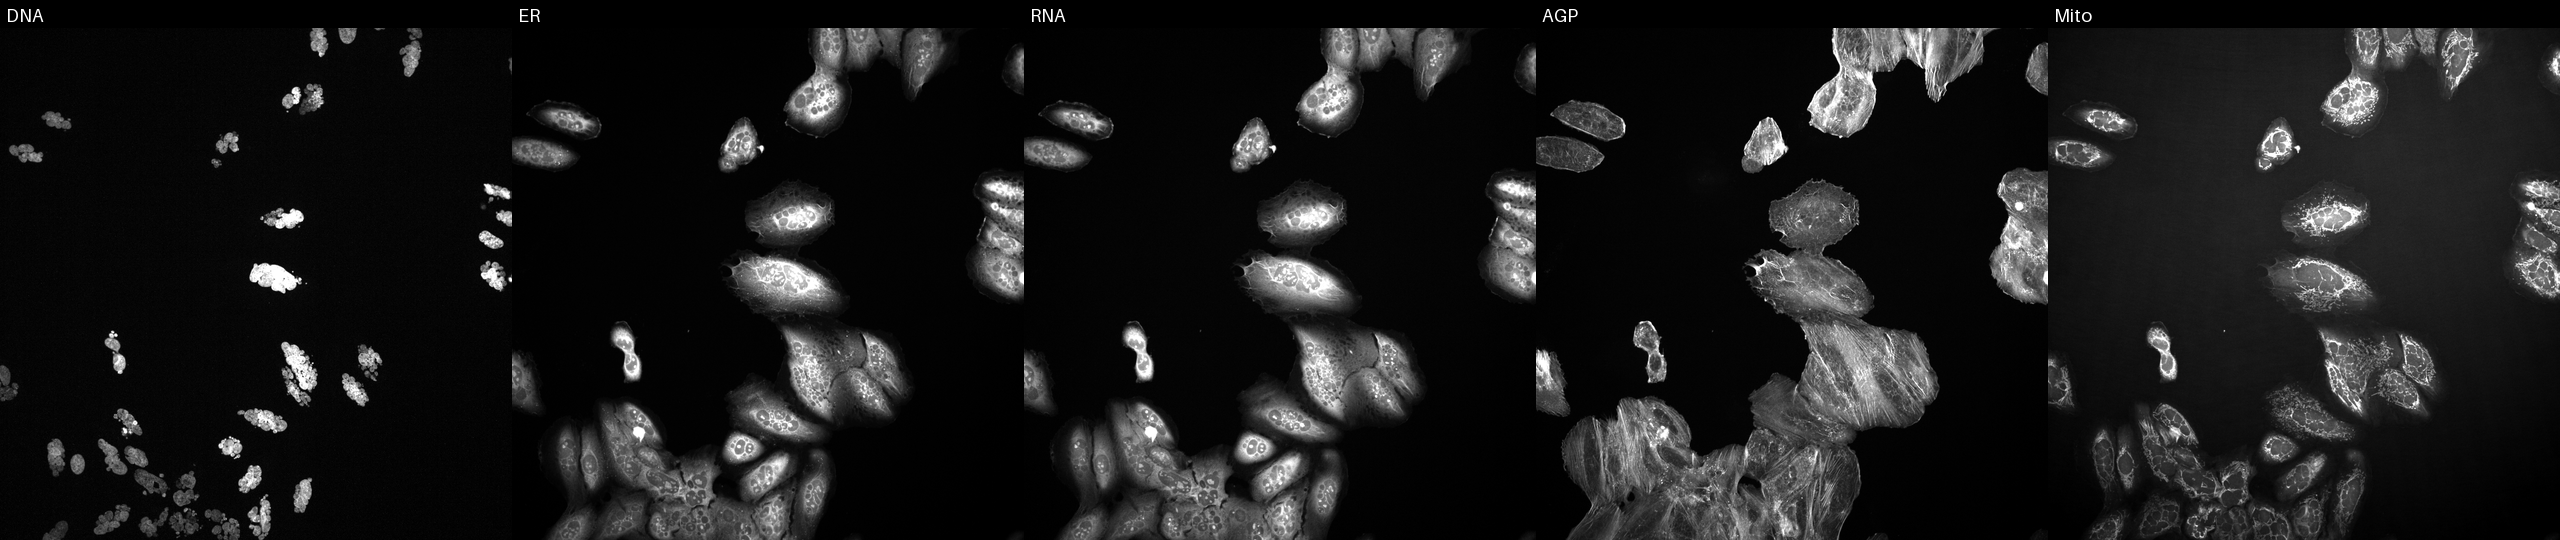
High-content fluorescence microscopy (Cell Painting). Cell line: U2OS. Perturbation: treated with a small-molecule compound. Channels (left→right): DNA, ER, RNA, AGP, and Mito. Source 2, plate 1053597936, well D10.